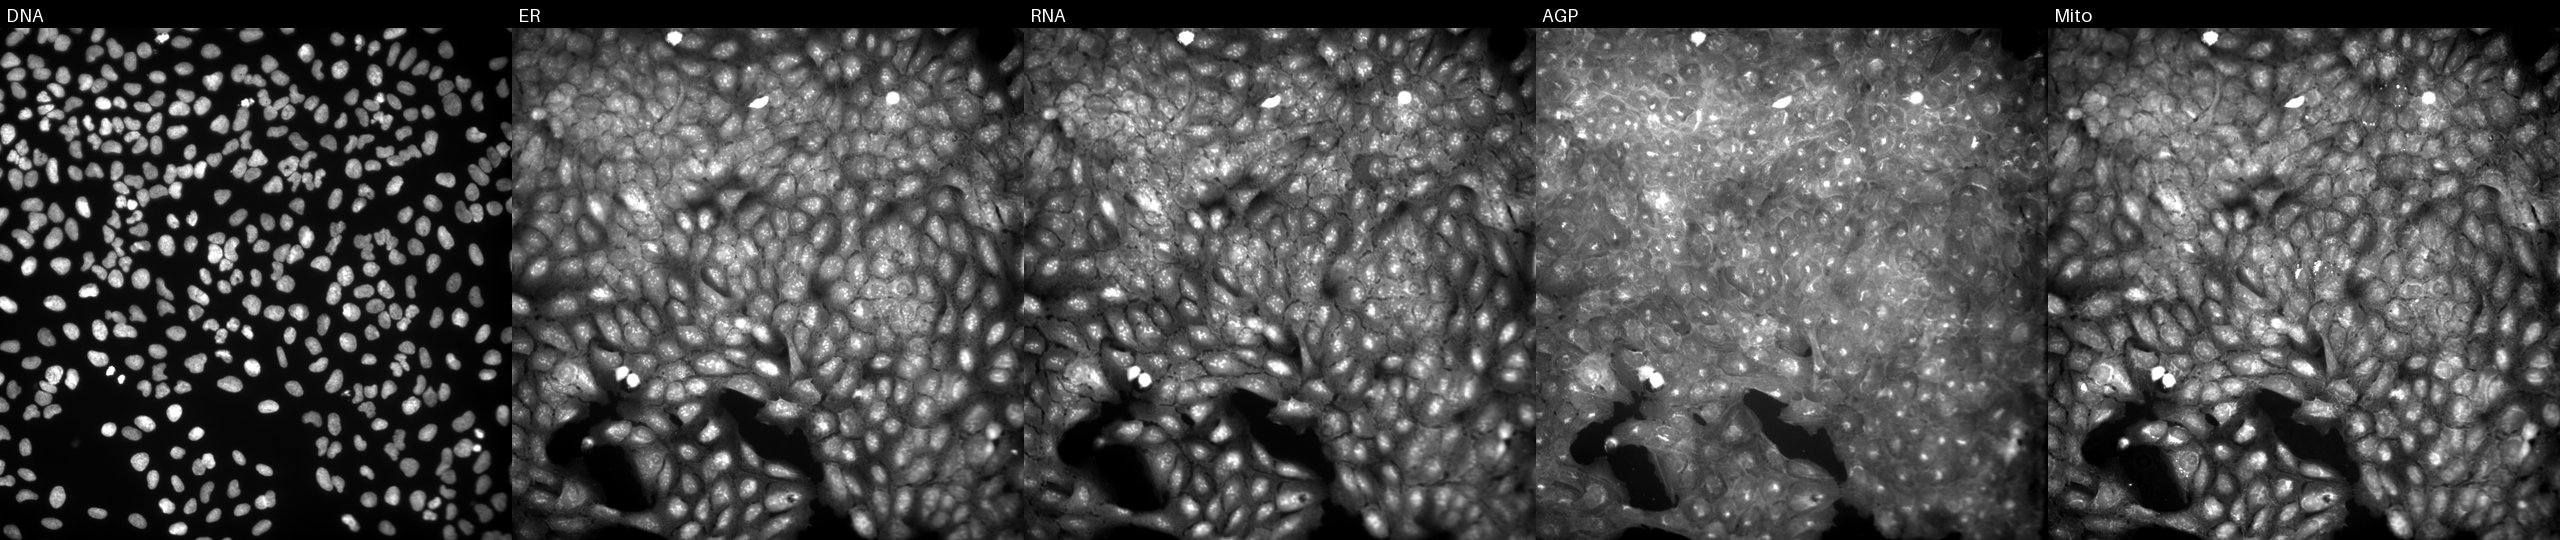
The five panels, left to right, show Hoechst 33342, concanavalin A, SYTO 14, phalloidin and WGA, MitoTracker. U2OS osteosarcoma cells treated with a small-molecule compound [SMILES: O=S(=O)(c1ccc(Oc2ccc(S(=O)(=O)N3CCOCC3)cc2)cc1)N1CCOCC1]. Cell Painting assay, JUMP-CP dataset.